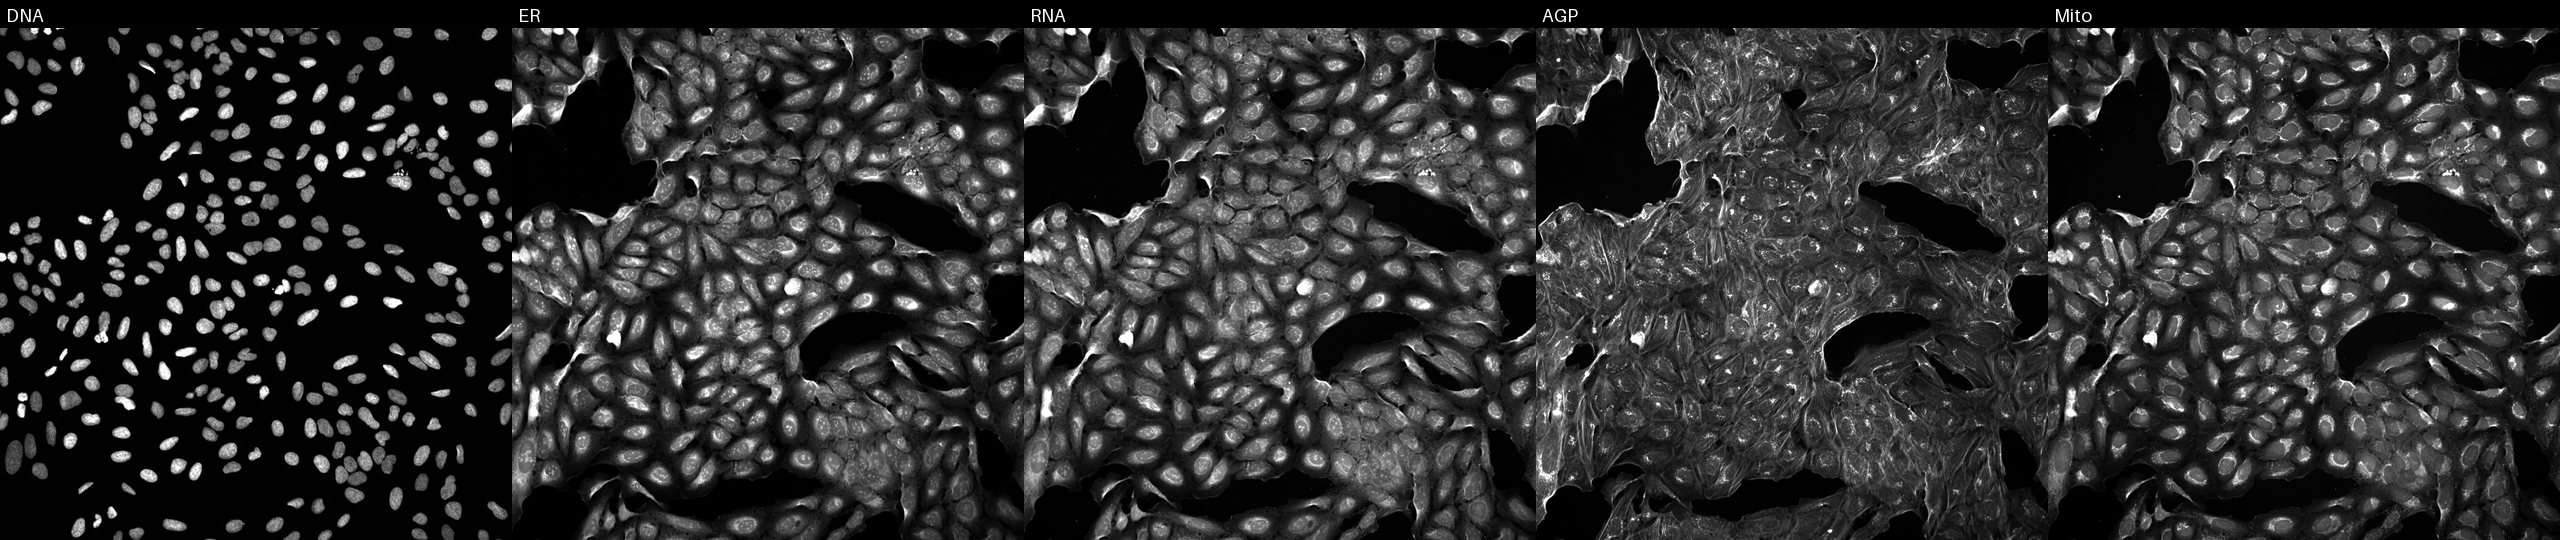
This image strip shows the five Cell Painting channels for a single field of U2OS cells treated with a small-molecule compound (InChIKey ATIHUBQQGYCQHH-UHFFFAOYSA-N) (JUMP id JCP2022_003731). Channels (left→right): Hoechst 33342, concanavalin A, SYTO 14, phalloidin and WGA, MitoTracker.